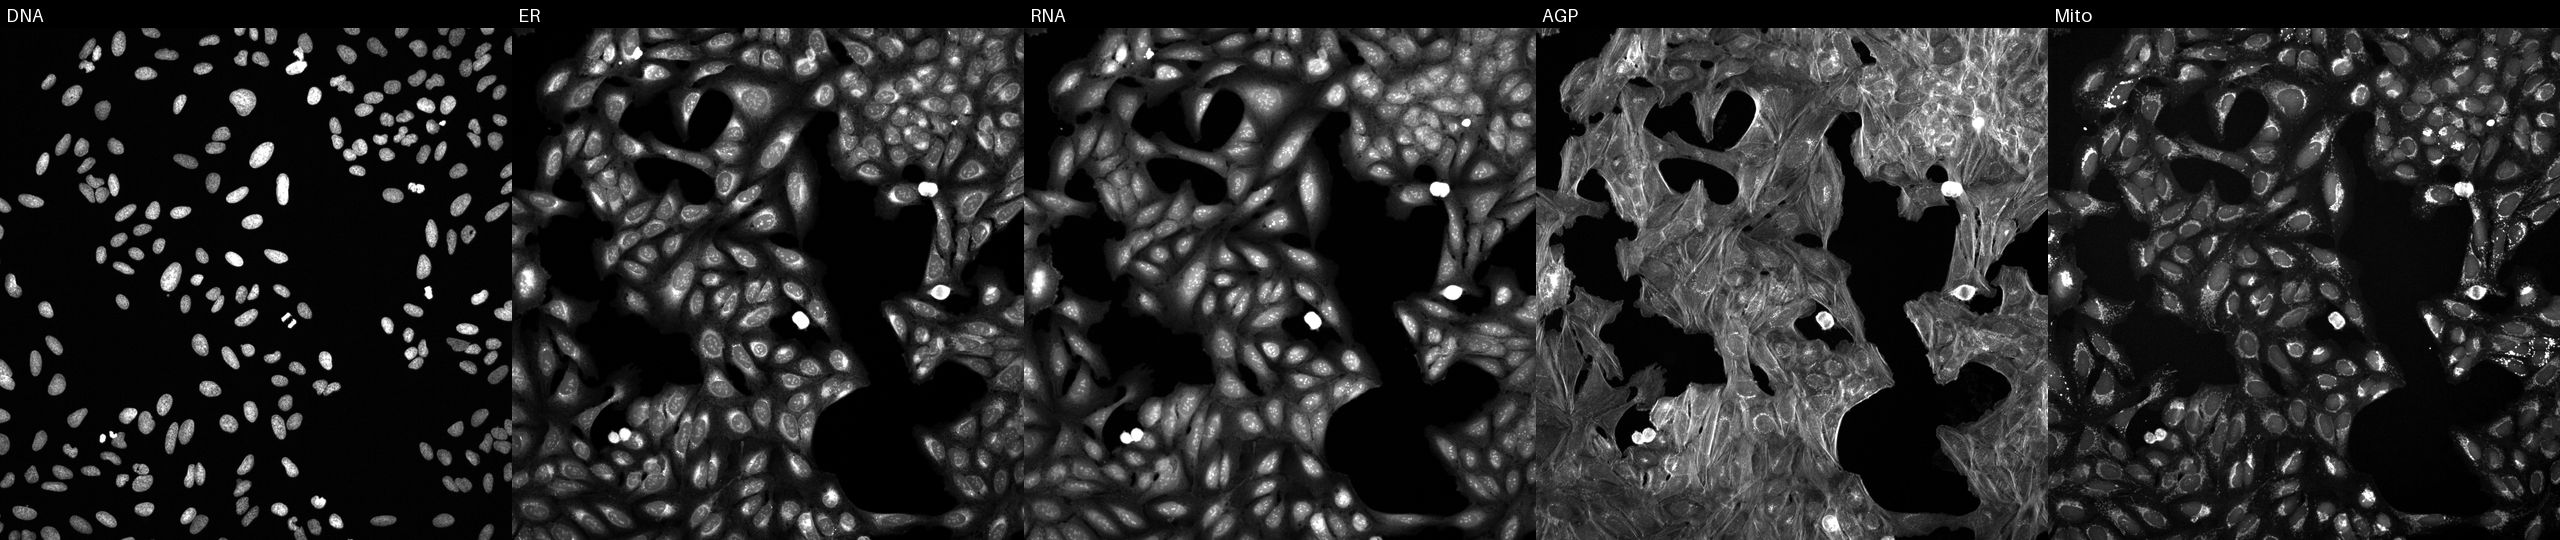
Panels show, left to right, DNA, ER, RNA, AGP, and Mito. U2OS osteosarcoma cells perturbed with a small-molecule compound (InChIKey NEHSUCUHAVICAM-UHFFFAOYSA-N). Cell Painting assay, JUMP-CP dataset.